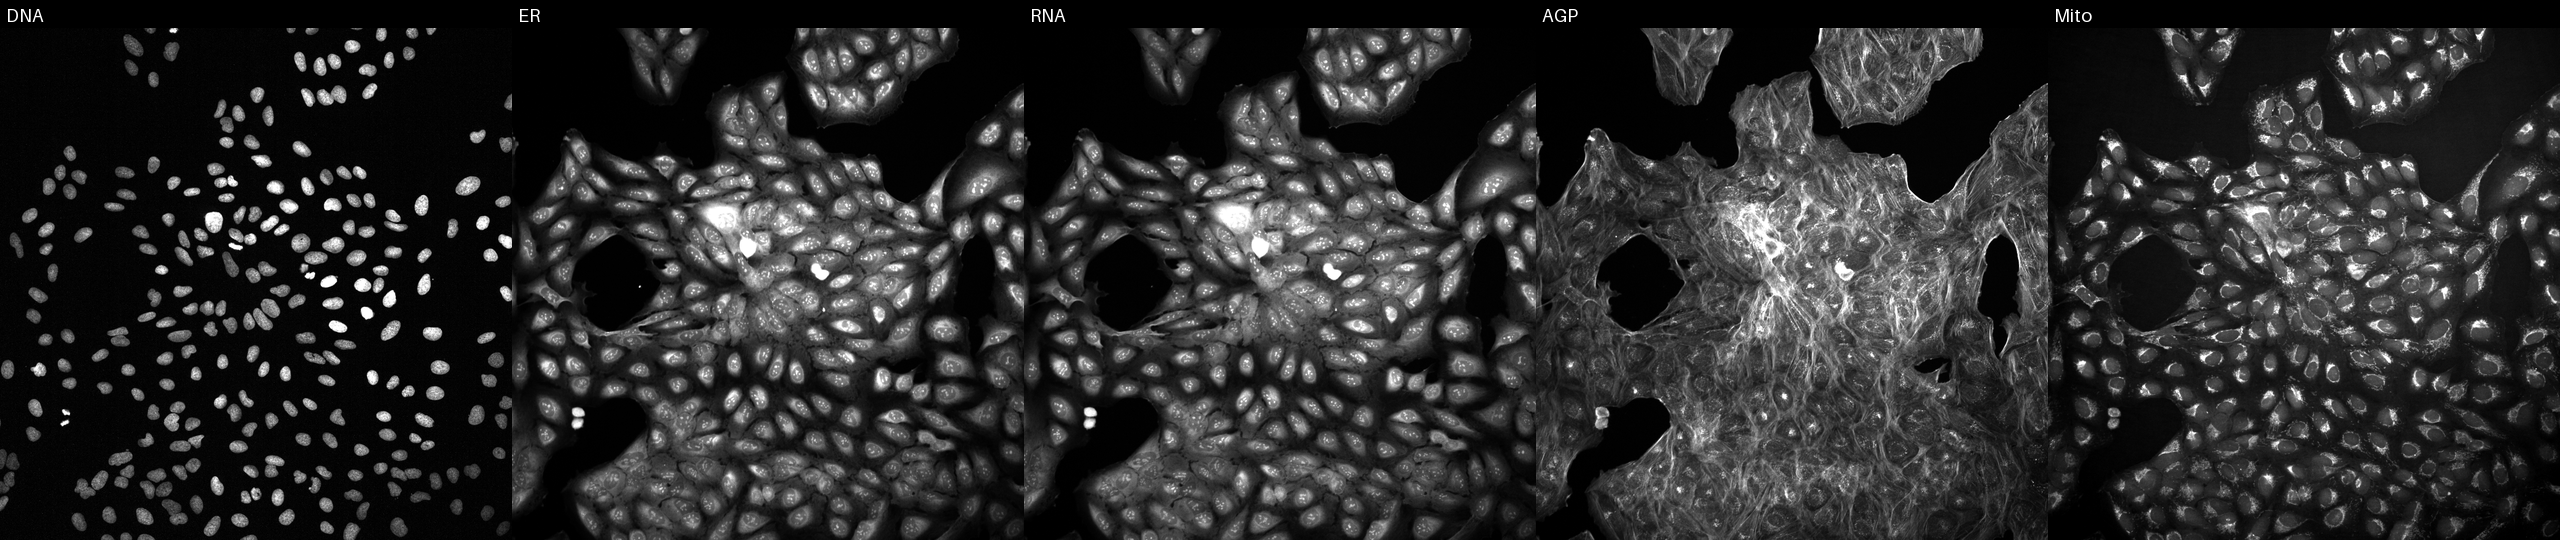
JUMP Cell Painting — COMPOUND plate. U2OS cells with an unidentified perturbation (not annotated in JUMP metadata). The five panels, left to right, show DNA (nuclei); ER (endoplasmic reticulum); RNA (nucleoli and cytoplasmic RNA); AGP (actin cytoskeleton, Golgi, and plasma membrane); Mito (mitochondria). Source 2, plate 1053601763, well D19.